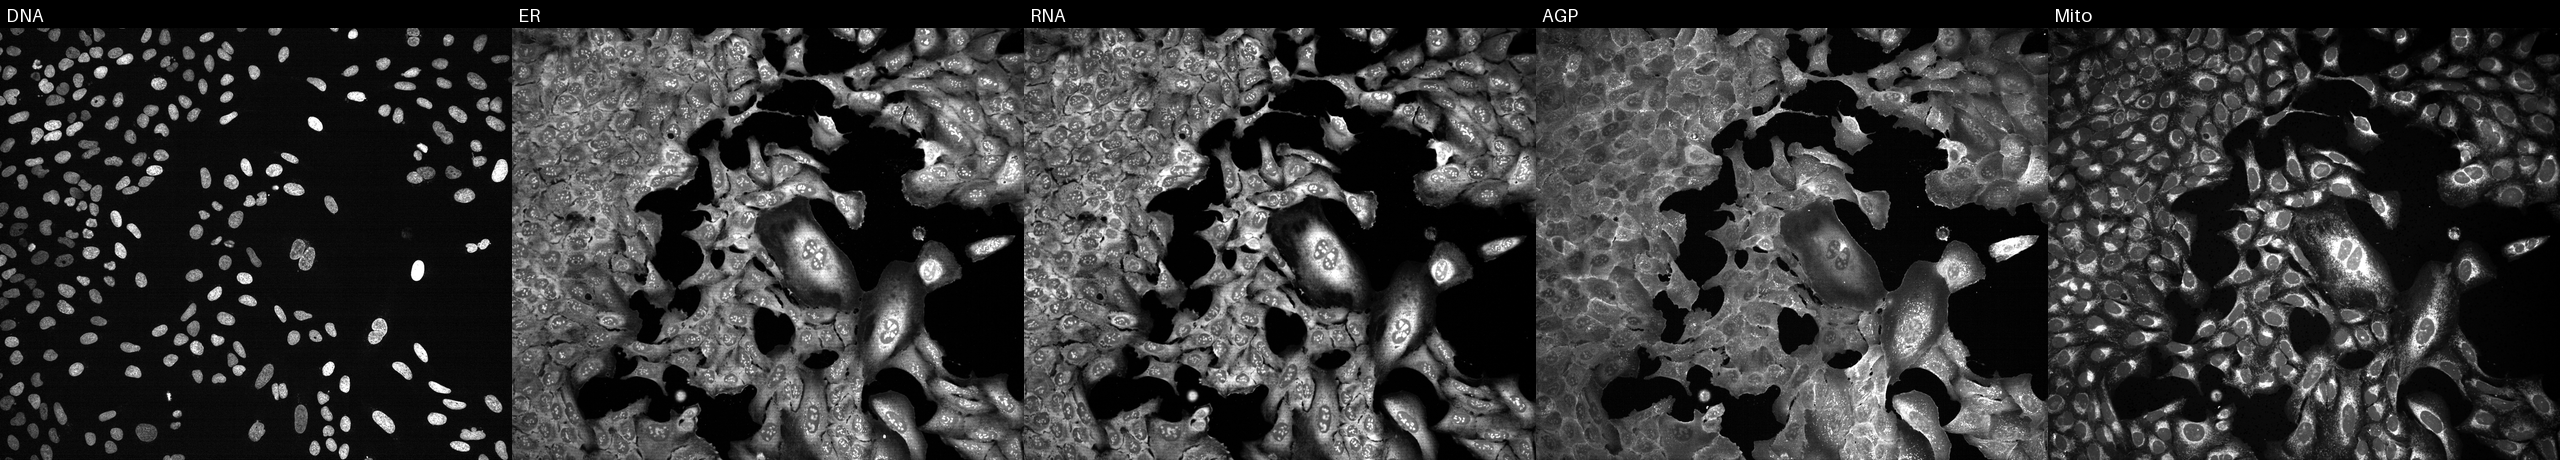
This image strip shows the five Cell Painting channels for a single field of U2OS cells CRISPR-edited to disrupt TP73 (JUMP id JCP2022_807210). Channels (left→right): DNA, ER, RNA, AGP, and Mito.